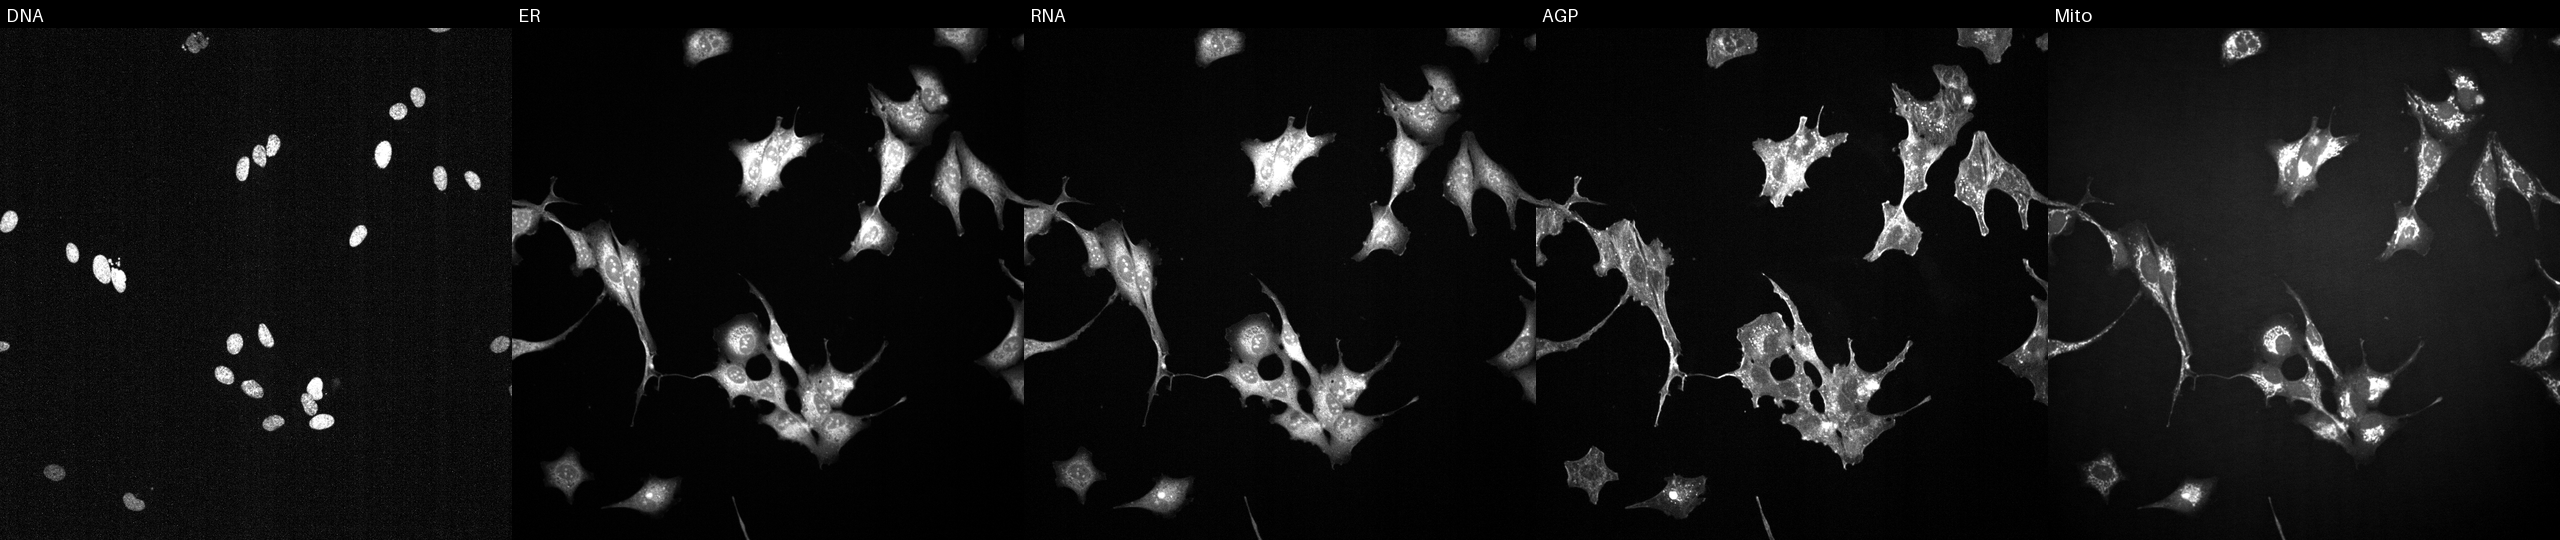
This image strip shows the five Cell Painting channels for a single field of U2OS cells treated with a small-molecule compound (InChIKey XQVVPGYIWAGRNI-UHFFFAOYSA-N). The five panels, left to right, show DNA (nuclei); ER (endoplasmic reticulum); RNA (nucleoli and cytoplasmic RNA); AGP (actin cytoskeleton, Golgi, and plasma membrane); Mito (mitochondria). Source 2, plate 1053599503, well J20.